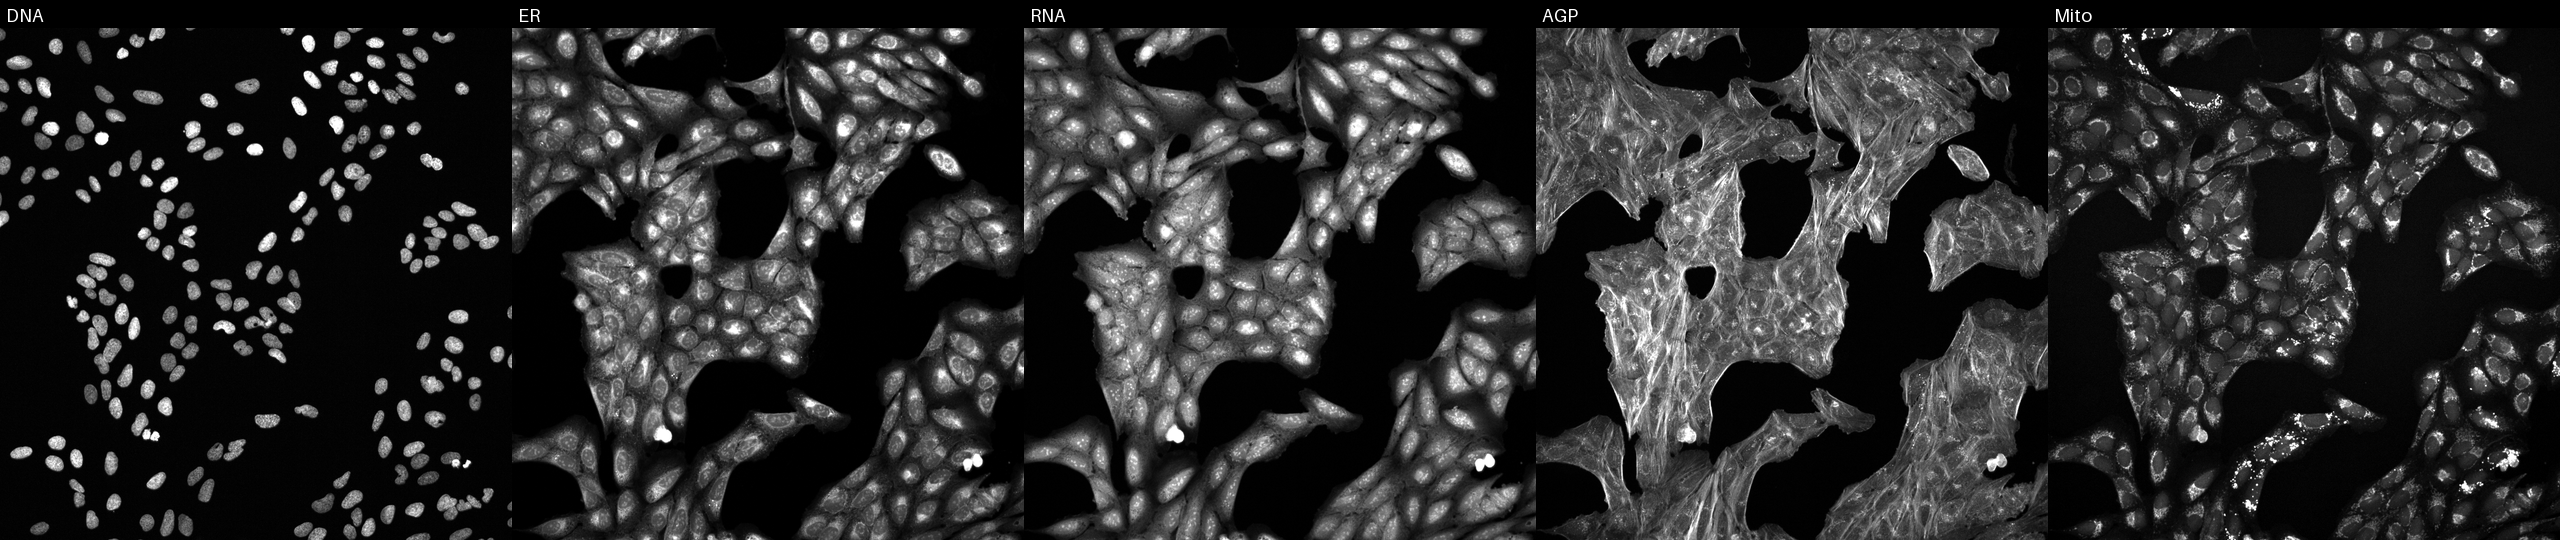
This image strip shows the five Cell Painting channels for a single field of U2OS cells perturbed with a small-molecule compound (InChIKey ZJMDTBBCNMGFMS-UHFFFAOYSA-N) [SMILES: CN1CCN(c2ccc(C=C(C#N)c3ccccc3Br)cc2)CC1]. The five panels, left to right, show Hoechst 33342, concanavalin A, SYTO 14, phalloidin and WGA, MitoTracker.